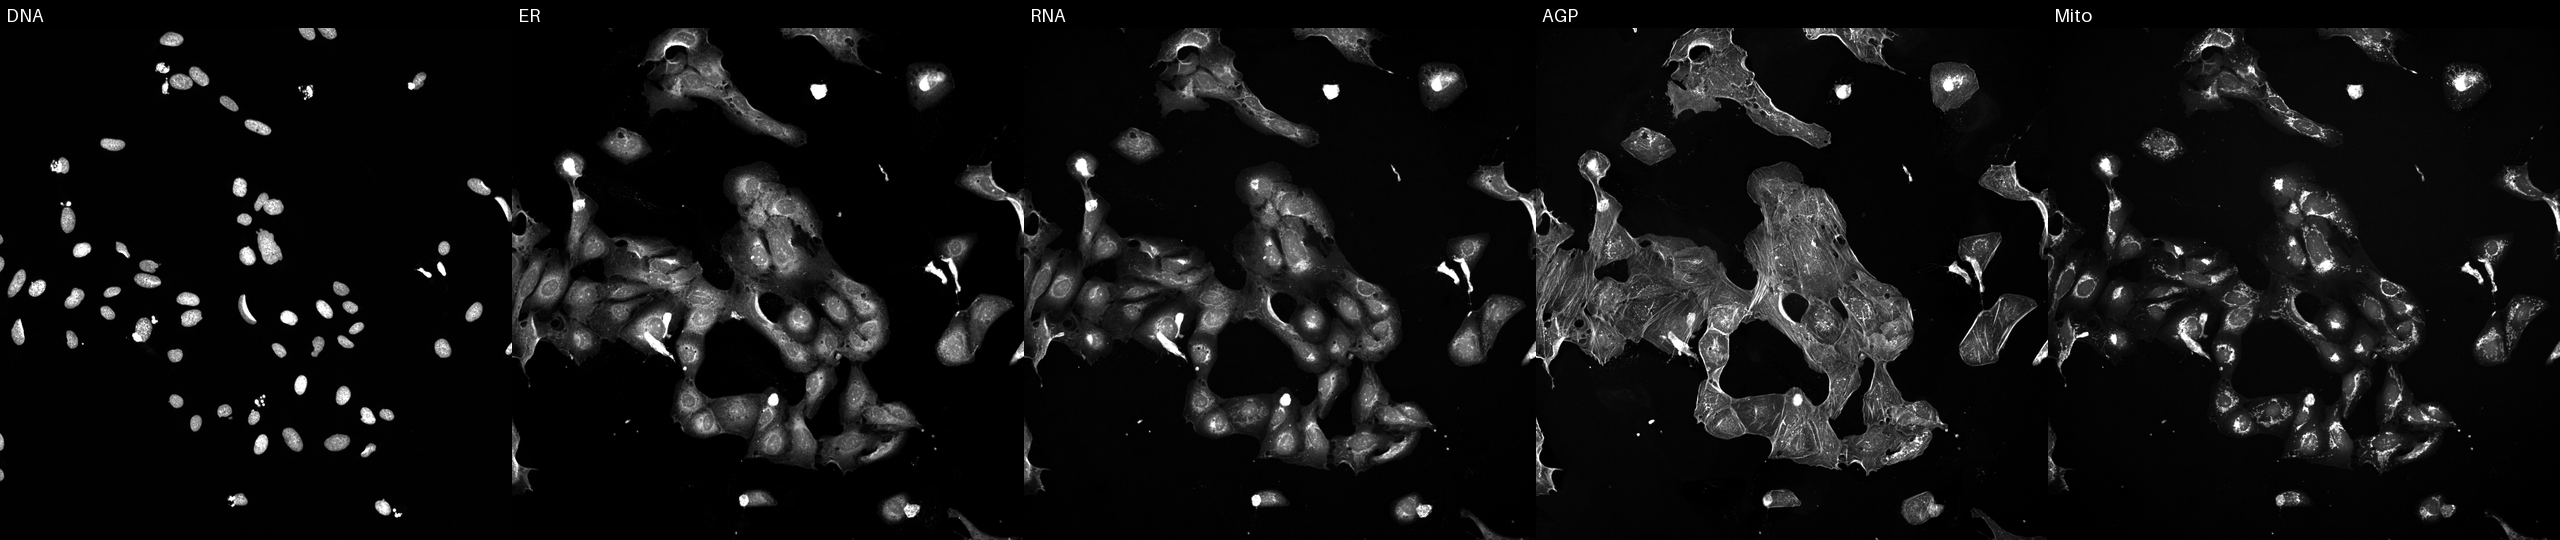
Panels show, left to right, DNA, ER, RNA, AGP, and Mito. U2OS osteosarcoma cells treated with a small-molecule compound (JUMP id JCP2022_030049). Cell Painting assay, JUMP-CP dataset.